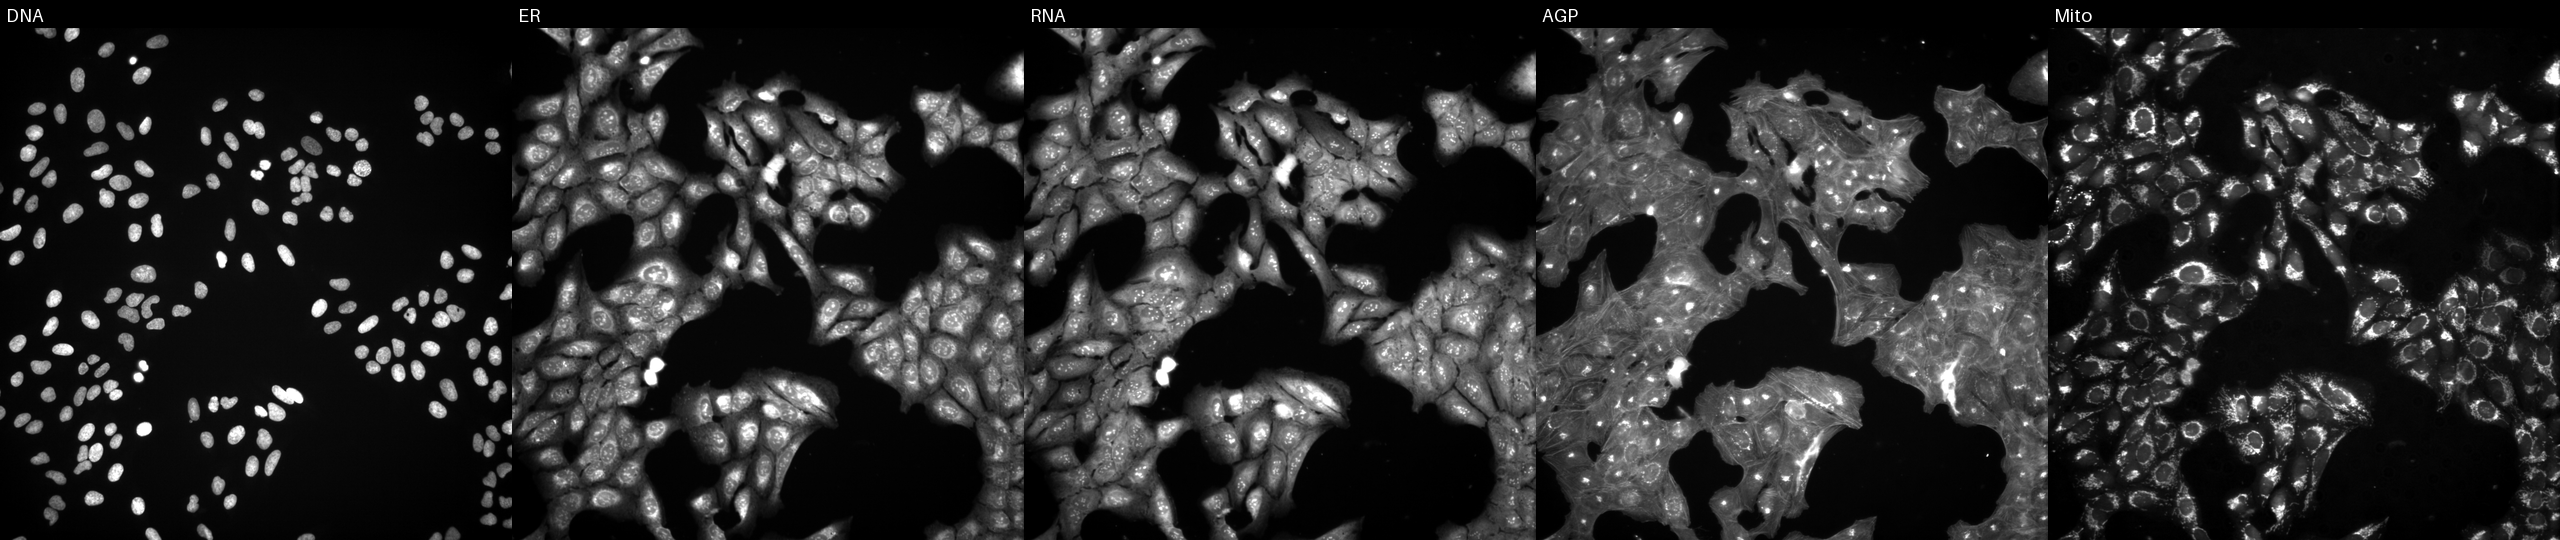
The five panels, left to right, show Hoechst 33342, concanavalin A, SYTO 14, phalloidin and WGA, MitoTracker. U2OS osteosarcoma cells treated with a small-molecule compound. Cell Painting assay, JUMP-CP dataset. Source 3, plate BR5867a3, well I13.